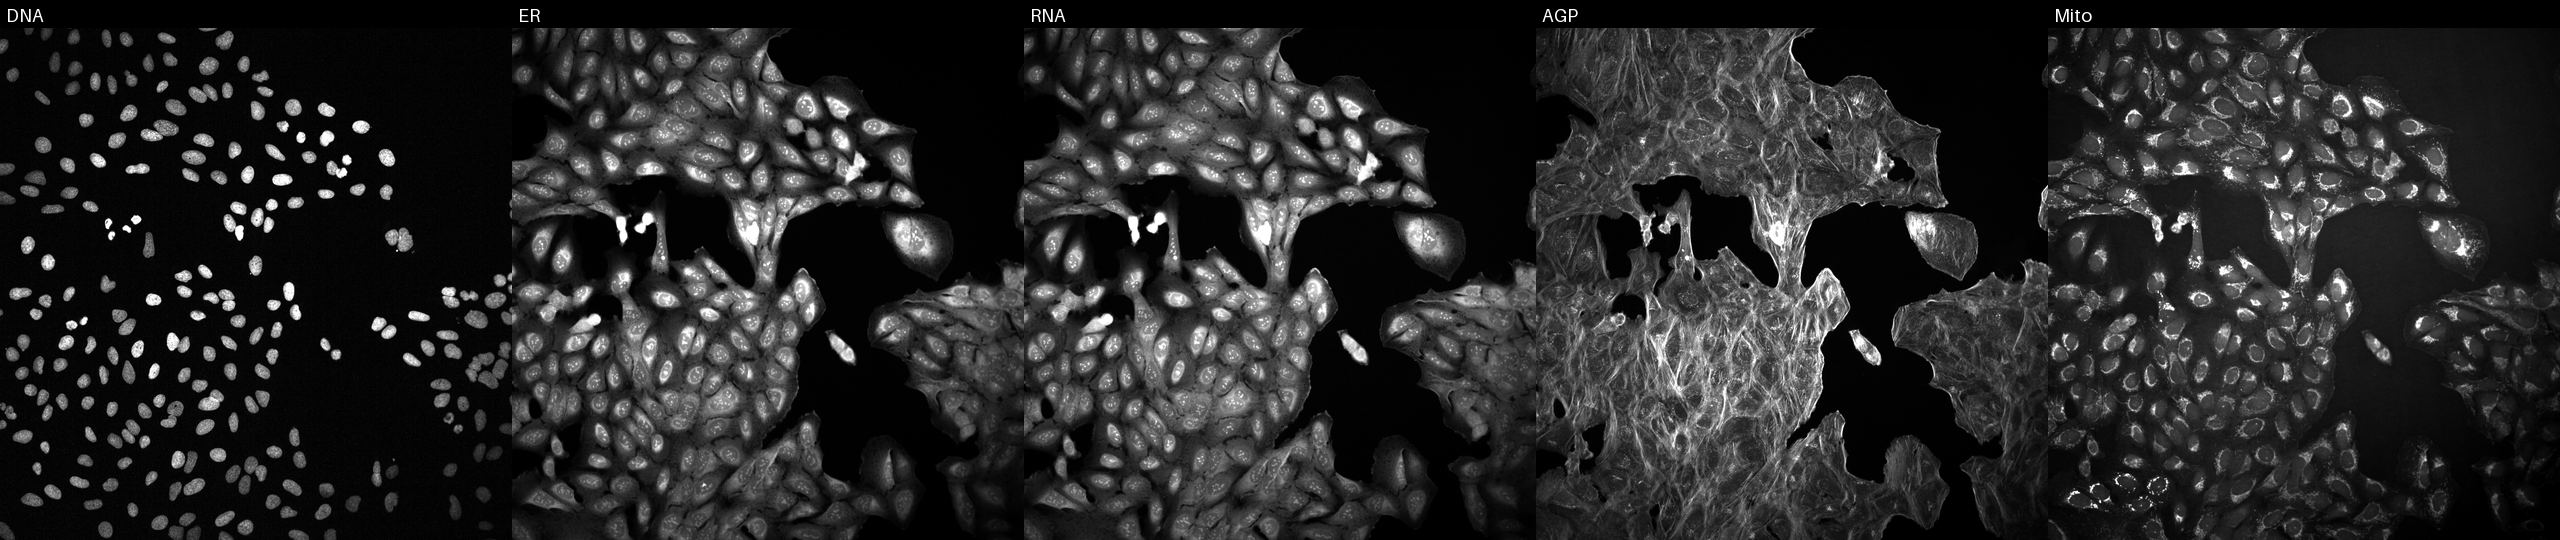
U2OS cells, Cell Painting assay, treated with DMSO vehicle only (negative control) (JUMP id JCP2022_033924). Panels show, left to right, Hoechst 33342, concanavalin A, SYTO 14, phalloidin and WGA, MitoTracker. Each panel is percentile-stretched 16-bit fluorescence.